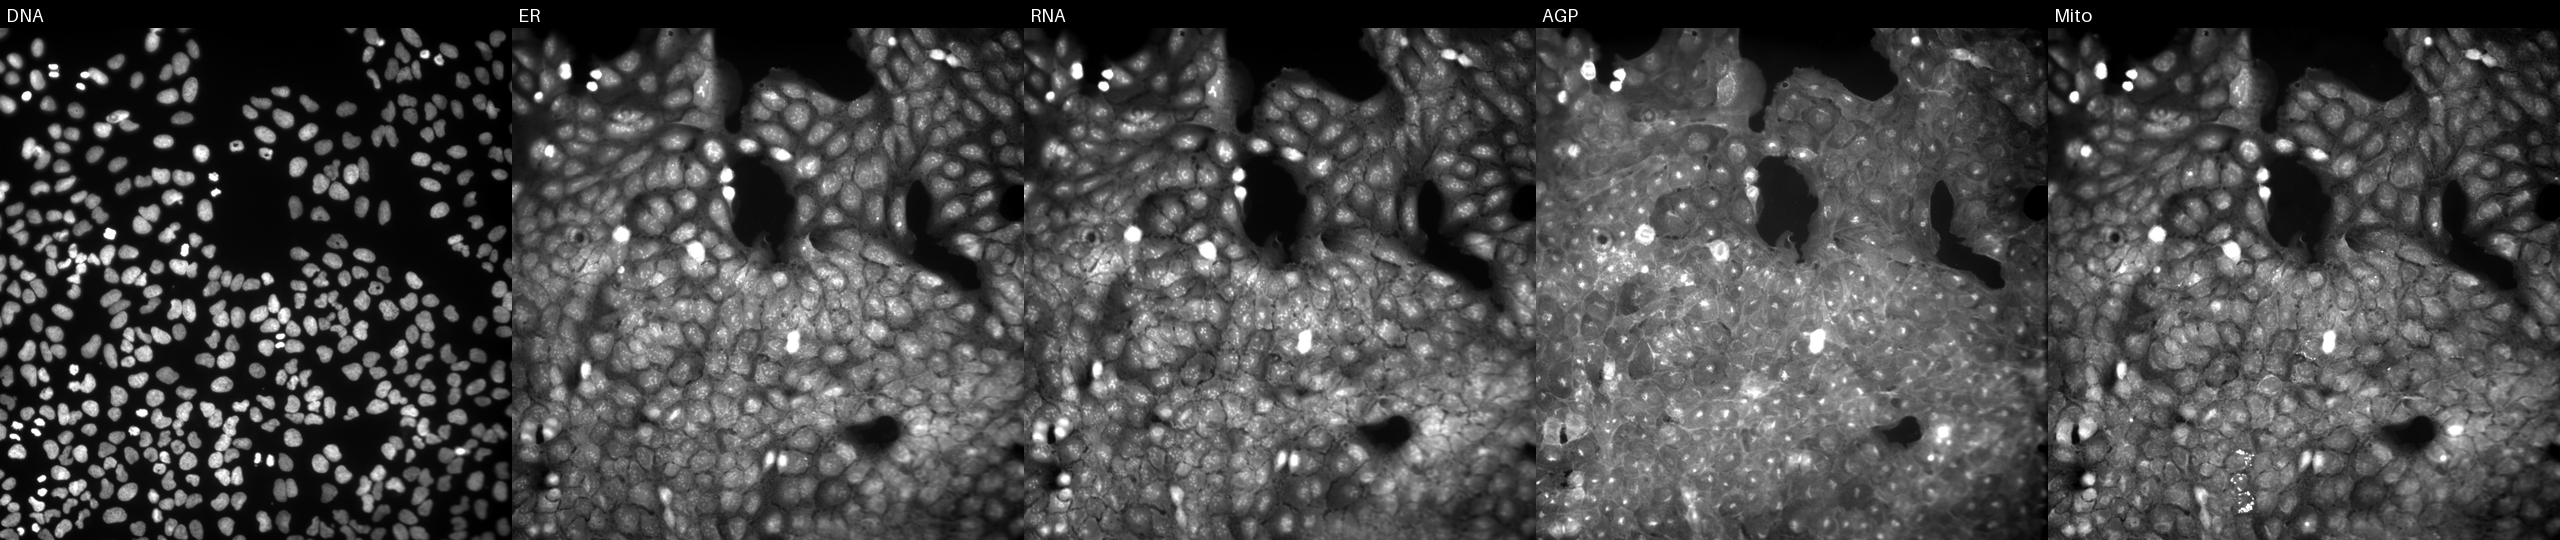
U2OS cells, Cell Painting assay, treated with DMSO vehicle only (negative control). Panels show, left to right, DNA, ER, RNA, AGP, and Mito. Each panel is percentile-stretched 16-bit fluorescence.